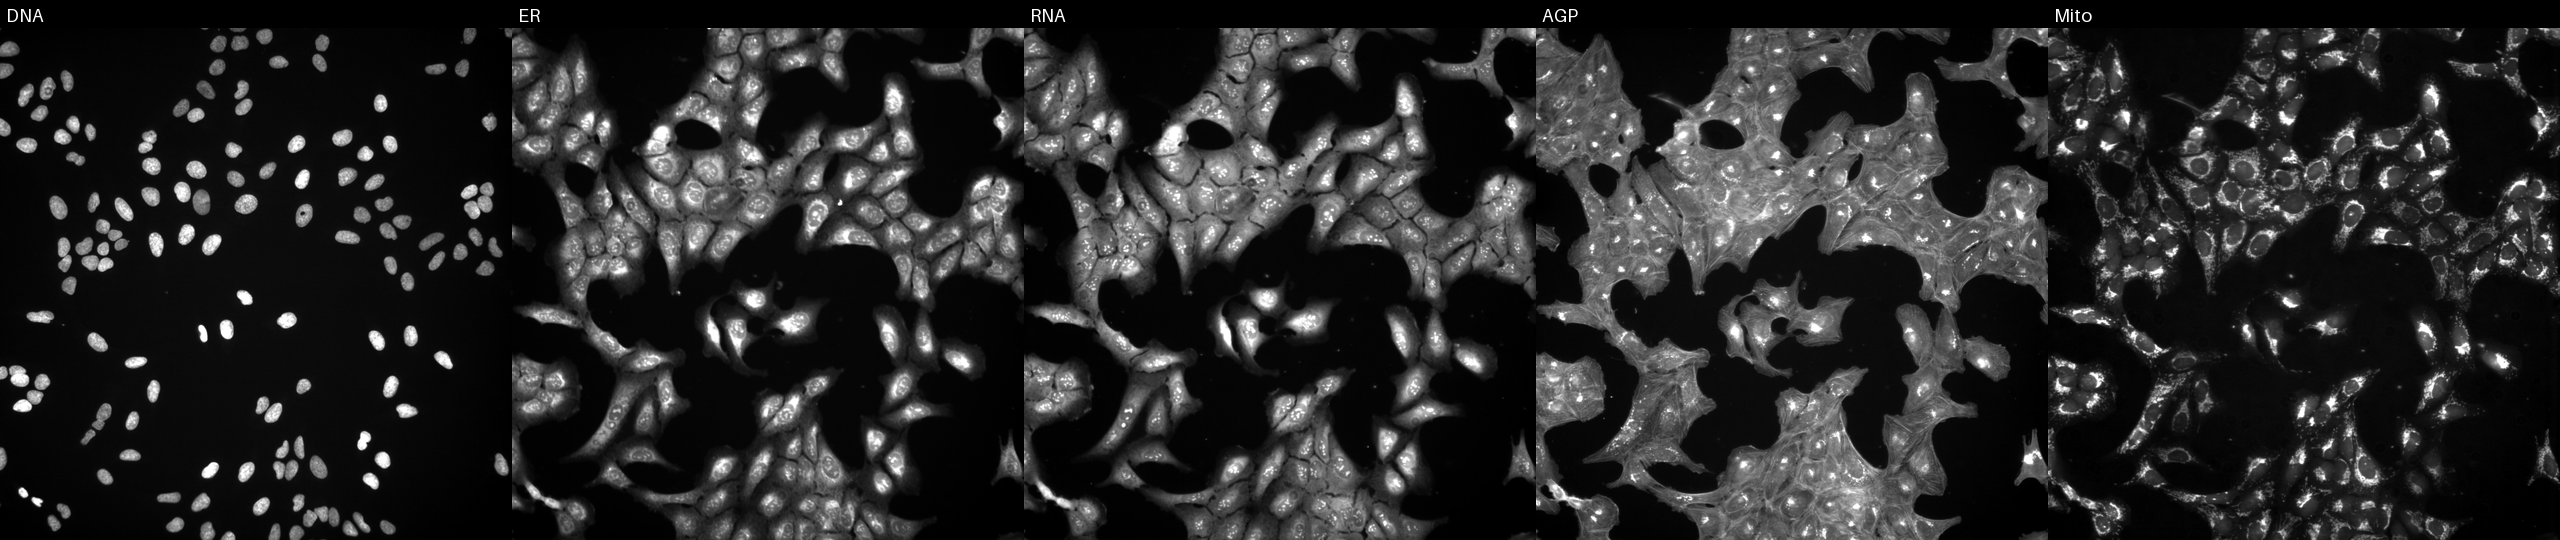
Five-channel Cell Painting image of U2OS cells exposed to a small-molecule compound (InChIKey FRTKRAYLCPSCAN-UHFFFAOYSA-N) (JUMP id JCP2022_022533). From left to right: Hoechst 33342, concanavalin A, SYTO 14, phalloidin and WGA, MitoTracker. Source 3, plate BR5867b3, well K16.